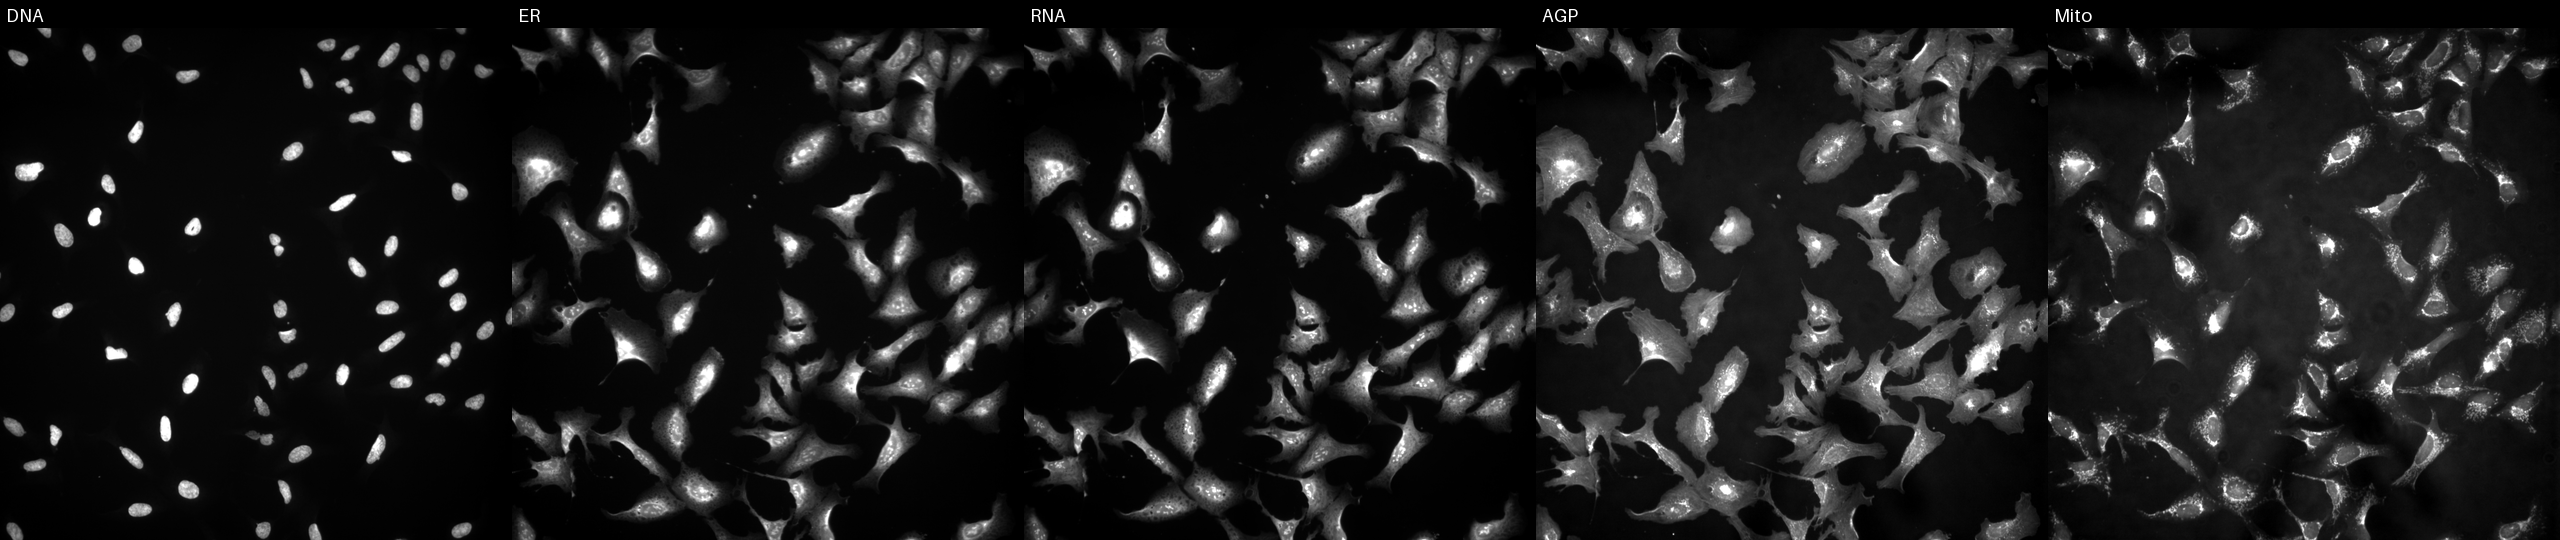
Five-channel Cell Painting image of U2OS cells expressing BFP (ORF negative control). Panels show, left to right, DNA, ER, RNA, AGP, and Mito.